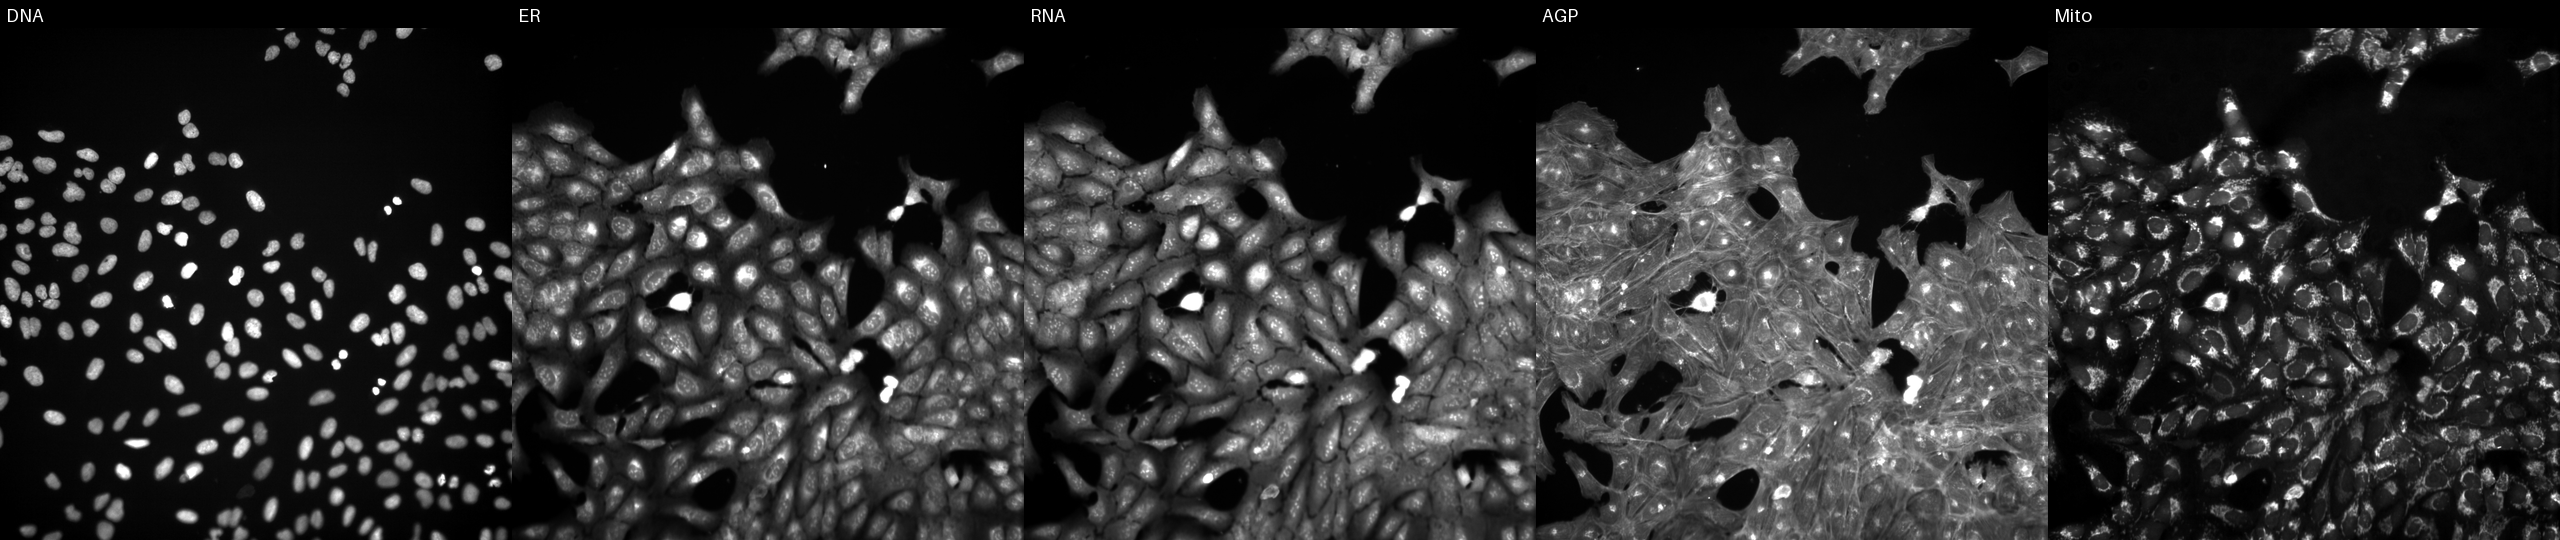
High-content fluorescence microscopy (Cell Painting). Cell line: U2OS. Perturbation: perturbed with a small-molecule compound (InChIKey LLIFMNUXGDHTRO-UHFFFAOYSA-N). Panels show, left to right, DNA, ER, RNA, AGP, and Mito. Source 3, plate JCPQC053, well P09.